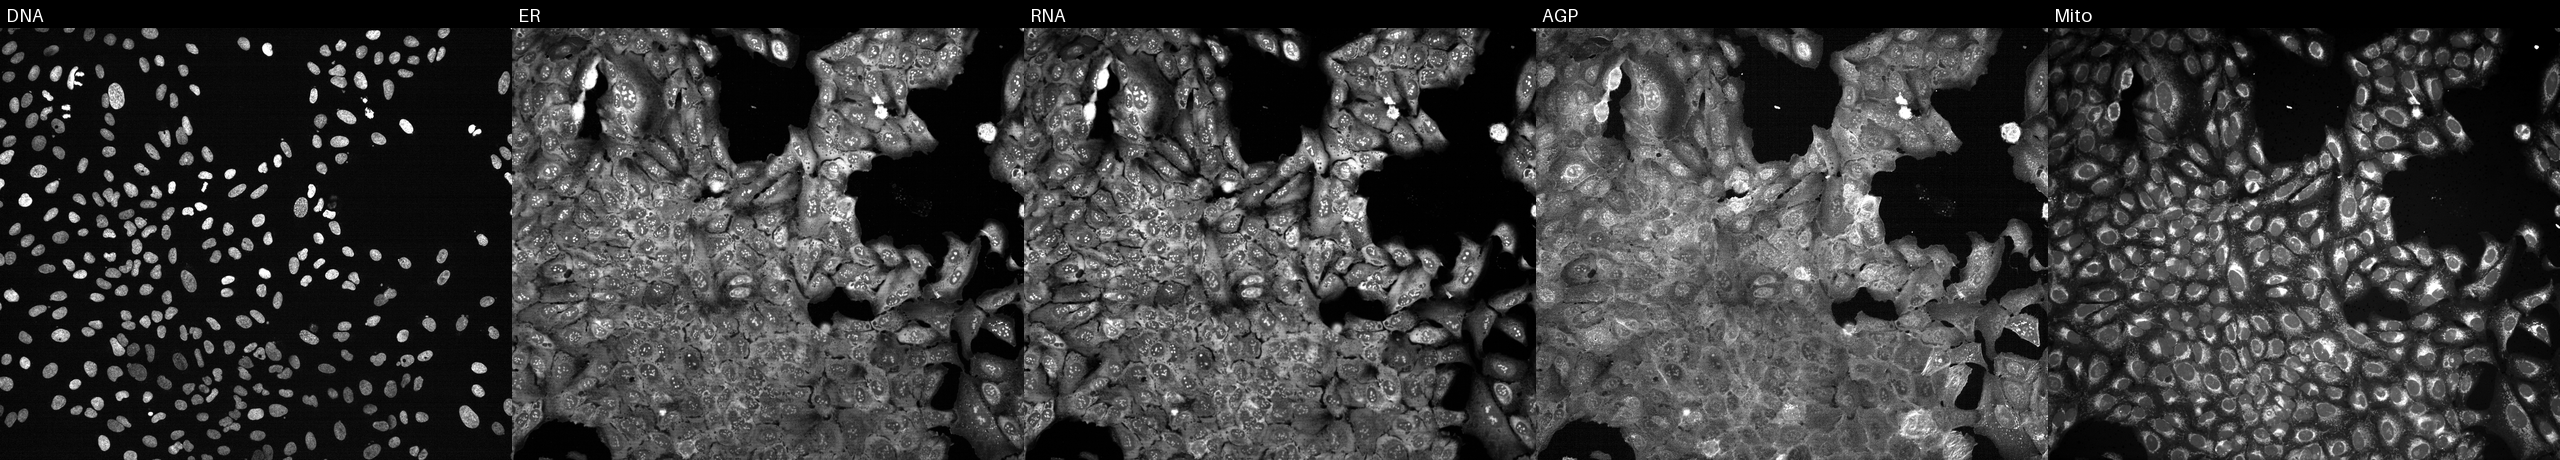
High-content fluorescence microscopy (Cell Painting). Cell line: U2OS. Perturbation: CRISPR-edited to disrupt CA14. From left to right: DNA, ER, RNA, AGP, and Mito.